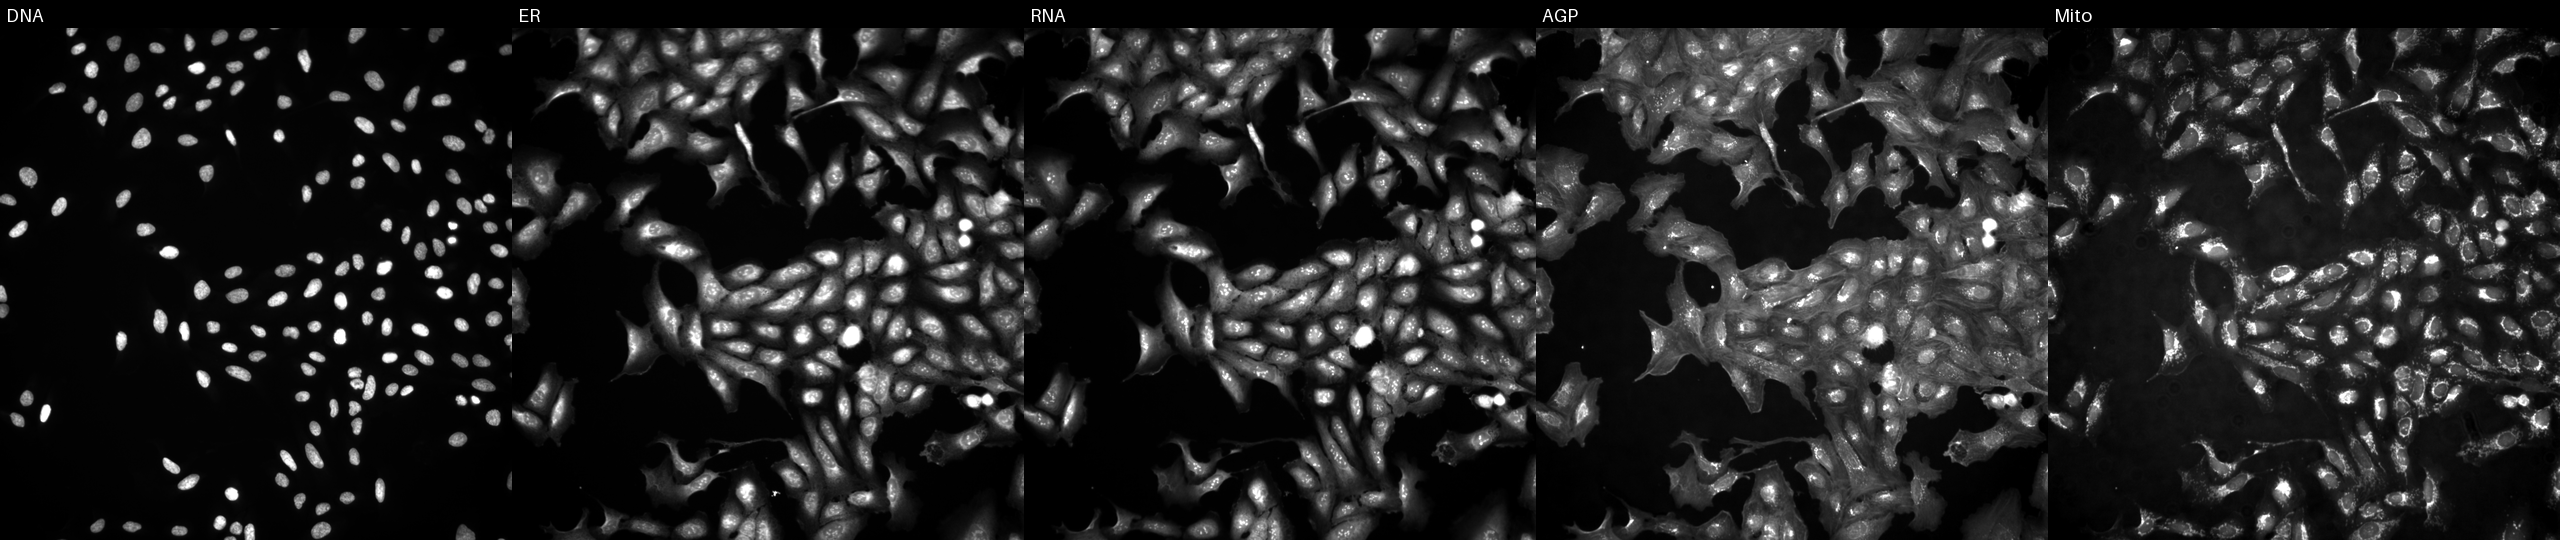
This image strip shows the five Cell Painting channels for a single field of U2OS cells in an empty control well (no perturbation) (JUMP id JCP2022_999999). Channels (left→right): Hoechst 33342, concanavalin A, SYTO 14, phalloidin and WGA, MitoTracker. Source 4, plate BR00124793, well C08.